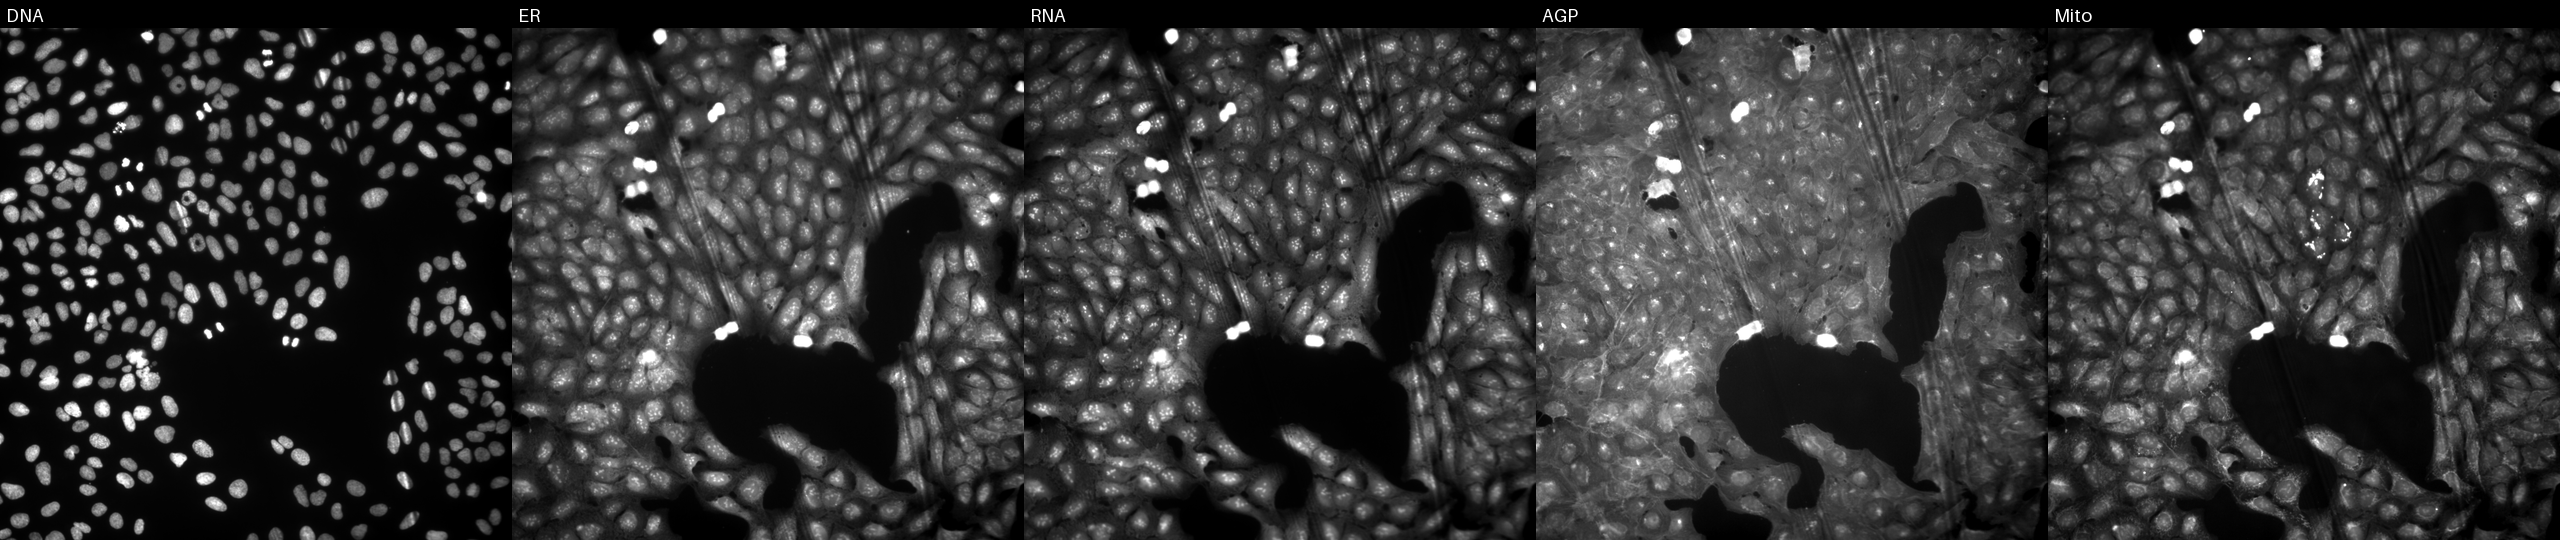
Panels show, left to right, DNA (nuclei); ER (endoplasmic reticulum); RNA (nucleoli and cytoplasmic RNA); AGP (actin cytoskeleton, Golgi, and plasma membrane); Mito (mitochondria). U2OS osteosarcoma cells exposed to a small-molecule compound (InChIKey RORINWQDOSZLGU-UHFFFAOYSA-N) [SMILES: CCOC(=O)N1CCN(C(=O)COc2ccc(Cl)cc2C)CC1] (JUMP id JCP2022_079736). Cell Painting assay, JUMP-CP dataset. Source 9, plate GR00003381, well Z31.